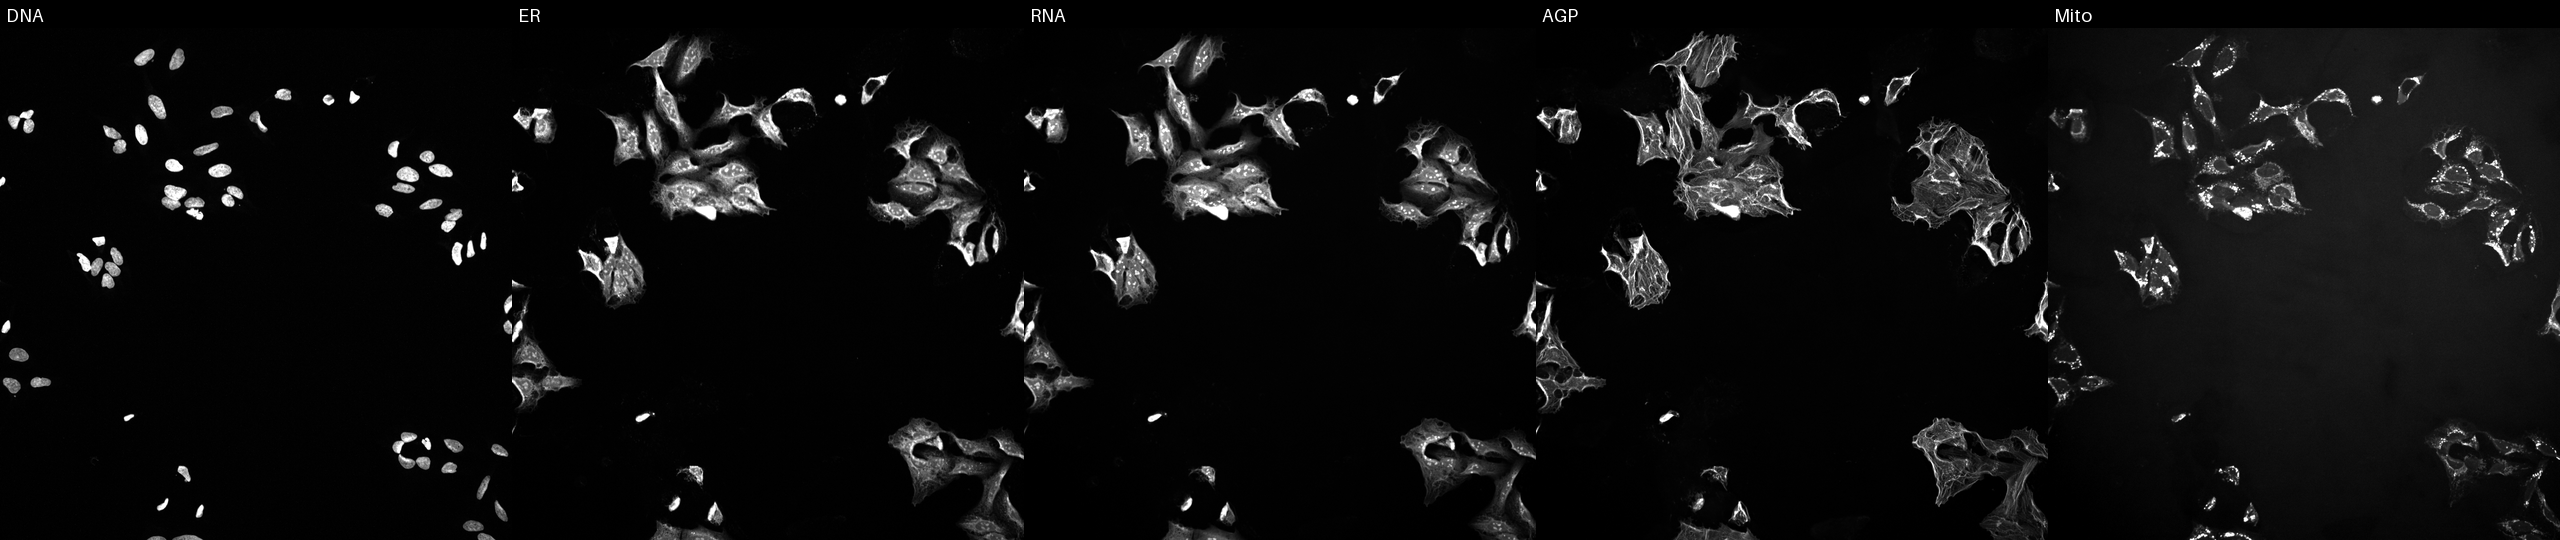
High-content fluorescence microscopy (Cell Painting). Cell line: U2OS. Perturbation: exposed to a small-molecule compound (InChIKey UTBOEBCWXGDOGI-UHFFFAOYSA-N) [SMILES: C=C(NC(=O)C(=C)NC(=O)c1csc(C2=NC3c4csc(n4)C4NC(=O)c5csc(n5)C(C(C)(O)C(C)O)NC(=O)C5CSC(=N5)C(=CC)NC(=O)C(C(C)O)NC(=O)c5csc(n5)C3(CC2)NC(=O)C(C)NC(=O)C(=C)NC(=O)C(C)NC(=O)C(C(C)CC)Nc2ccc3c(c2O)NC(=CC3C(C)O)C(=O)OC4C)n1)C(N)=O] (JUMP id JCP2022_091373). Channels (left→right): DNA, ER, RNA, AGP, and Mito. Source 10, plate Dest210726-160150, well A12.